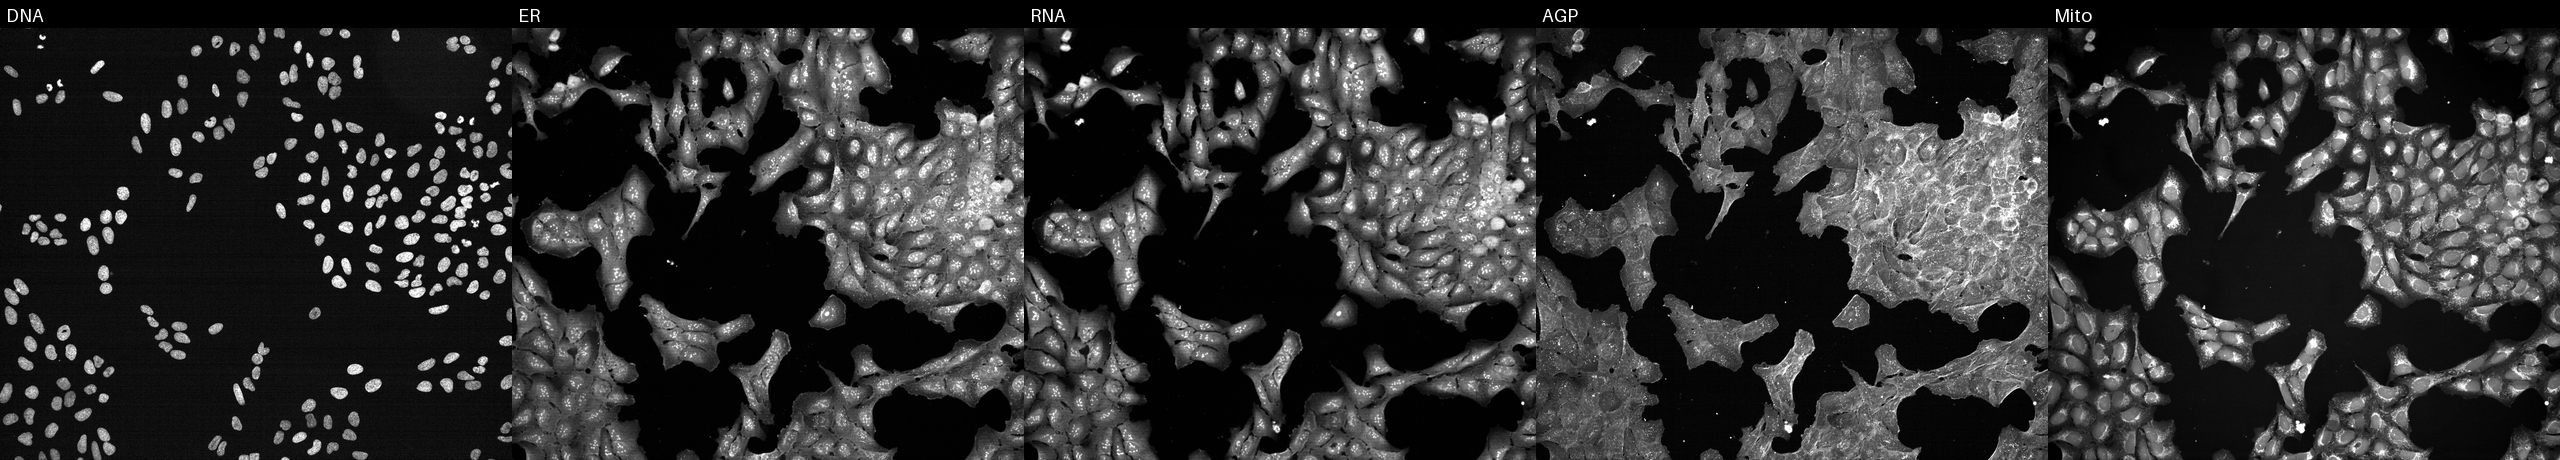
High-content fluorescence microscopy (Cell Painting). Cell line: U2OS. Perturbation: exposed to DMSO alone as a negative control. From left to right: DNA, ER, RNA, AGP, and Mito. Source 7, plate CP2-SC1-25, well E13.